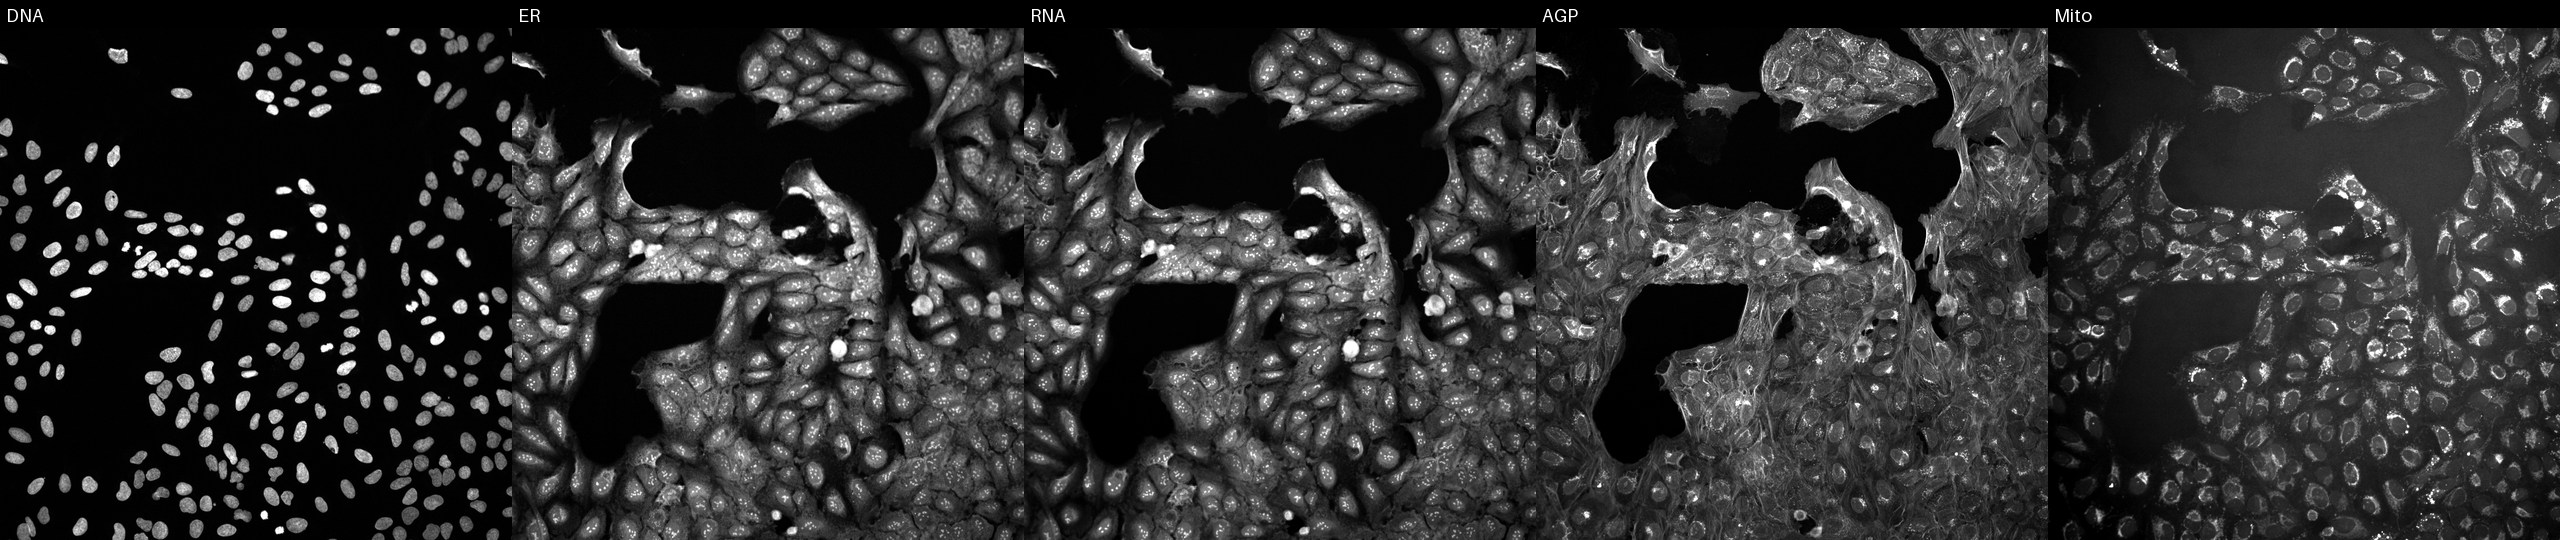
From left to right: Hoechst 33342, concanavalin A, SYTO 14, phalloidin and WGA, MitoTracker. U2OS osteosarcoma cells in an empty control well (no perturbation) (JUMP id JCP2022_999999). Cell Painting assay, JUMP-CP dataset.